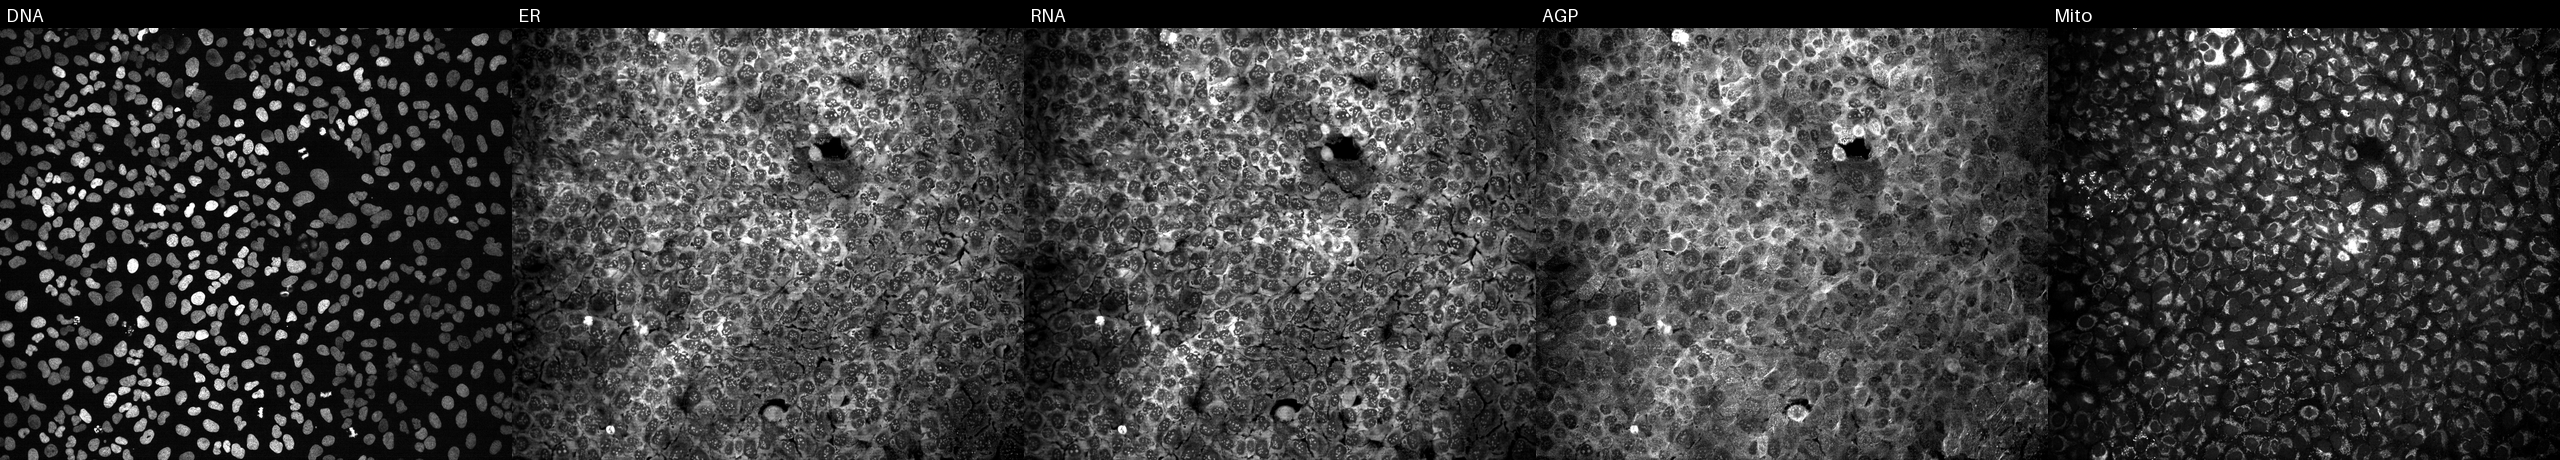
Five-channel Cell Painting image of U2OS cells exposed to the positive-control compound aloxistatin. From left to right: DNA (nuclei); ER (endoplasmic reticulum); RNA (nucleoli and cytoplasmic RNA); AGP (actin cytoskeleton, Golgi, and plasma membrane); Mito (mitochondria). Source 13, plate CP-CC9-R3-01, well M24.